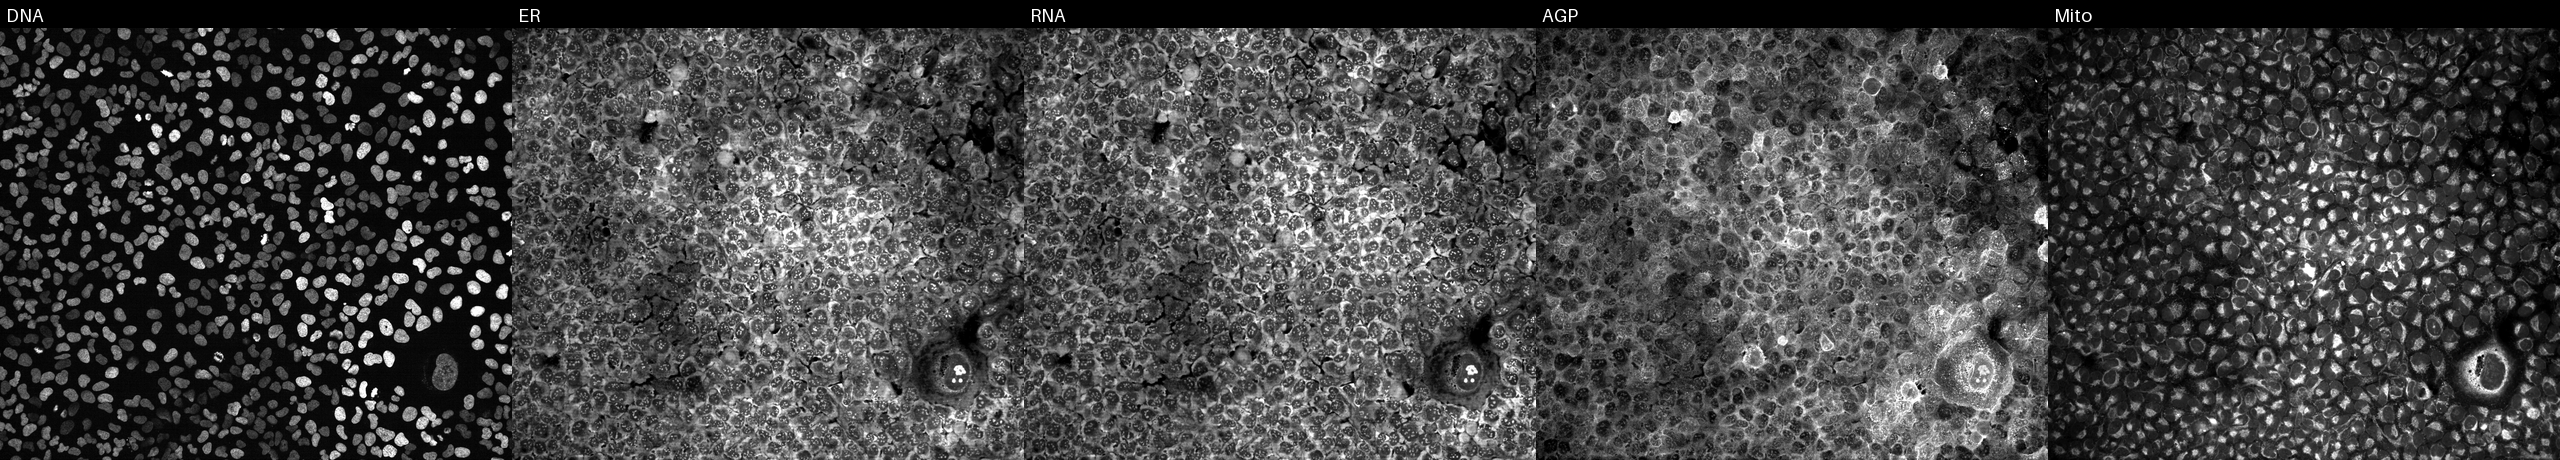
U2OS cells, Cell Painting assay, with no CRISPR guide (negative control) (JUMP id JCP2022_800001). Panels show, left to right, Hoechst 33342, concanavalin A, SYTO 14, phalloidin and WGA, MitoTracker. Each panel is percentile-stretched 16-bit fluorescence.